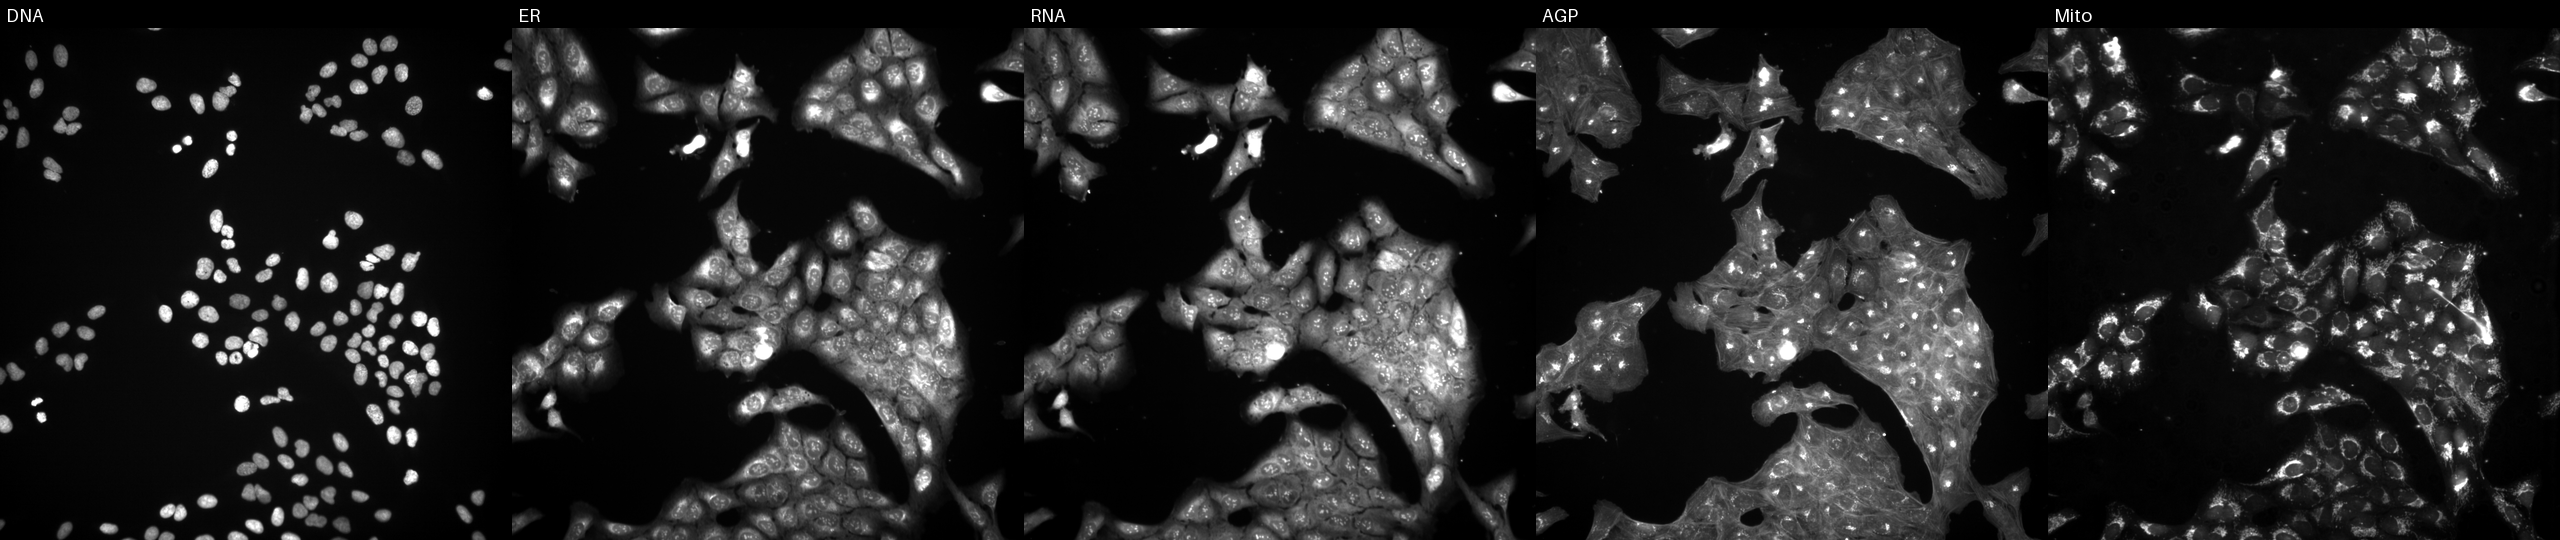
Five-channel Cell Painting image of U2OS cells treated with a small-molecule compound. Panels show, left to right, DNA, ER, RNA, AGP, and Mito. Source 3, plate JCPQC052, well L08.